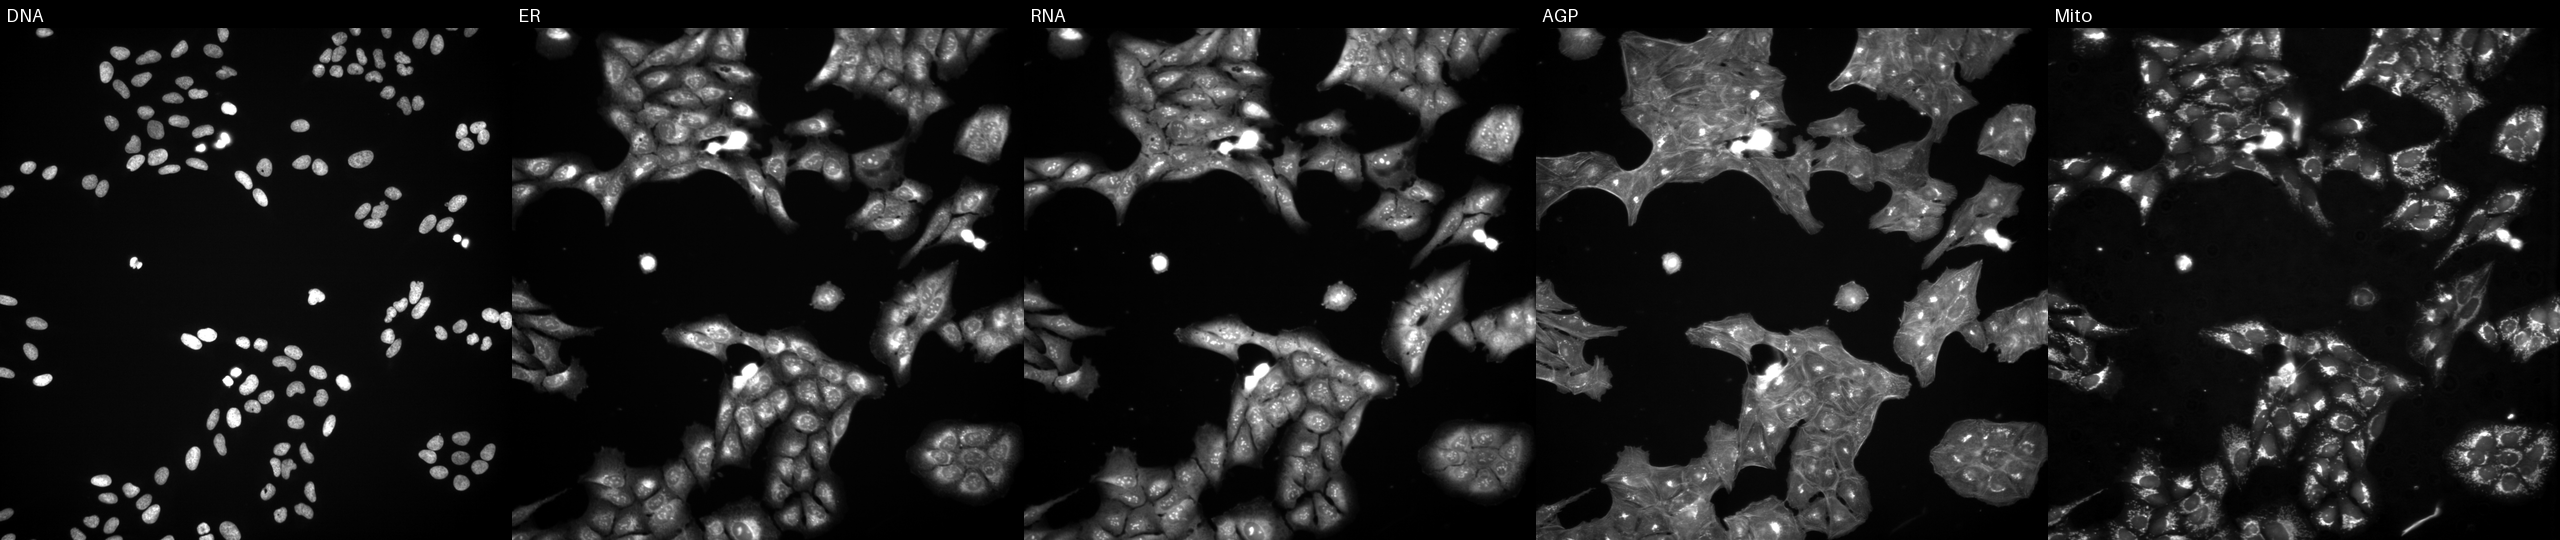
High-content fluorescence microscopy (Cell Painting). Cell line: U2OS. Perturbation: perturbed with a small-molecule compound (InChIKey RCMDUTJDRZJTMS-UHFFFAOYSA-N) (JUMP id JCP2022_077472). Channels (left→right): Hoechst 33342, concanavalin A, SYTO 14, phalloidin and WGA, MitoTracker.